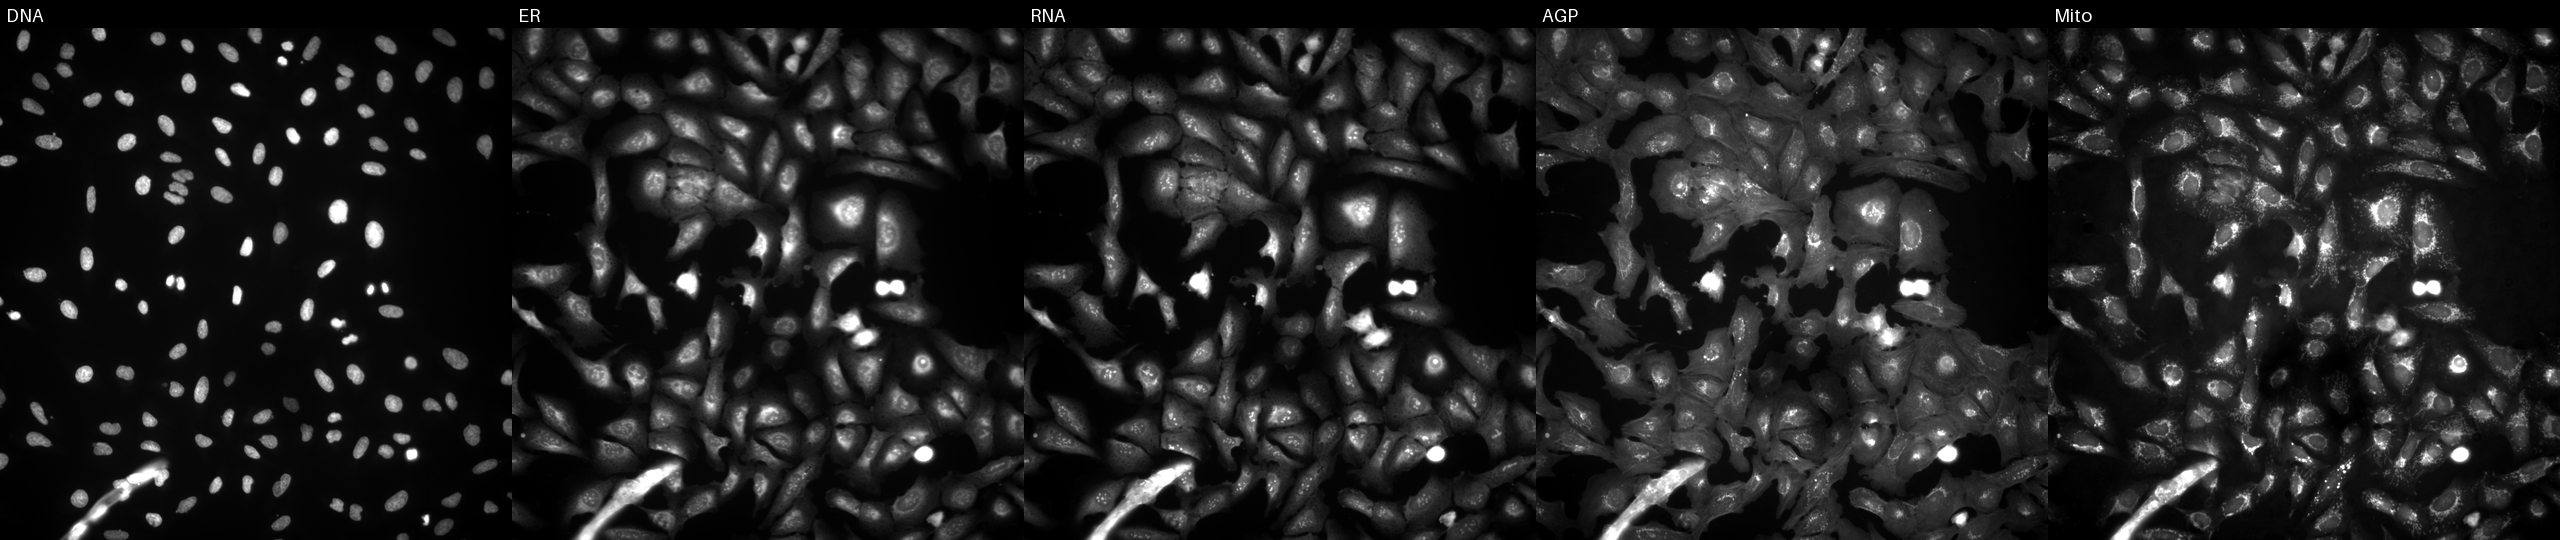
The five panels, left to right, show DNA (nuclei); ER (endoplasmic reticulum); RNA (nucleoli and cytoplasmic RNA); AGP (actin cytoskeleton, Golgi, and plasma membrane); Mito (mitochondria). U2OS osteosarcoma cells with MT1B overexpressed (ORF) (JUMP id JCP2022_900973). Cell Painting assay, JUMP-CP dataset. Source 4, plate BR00124790, well E15.